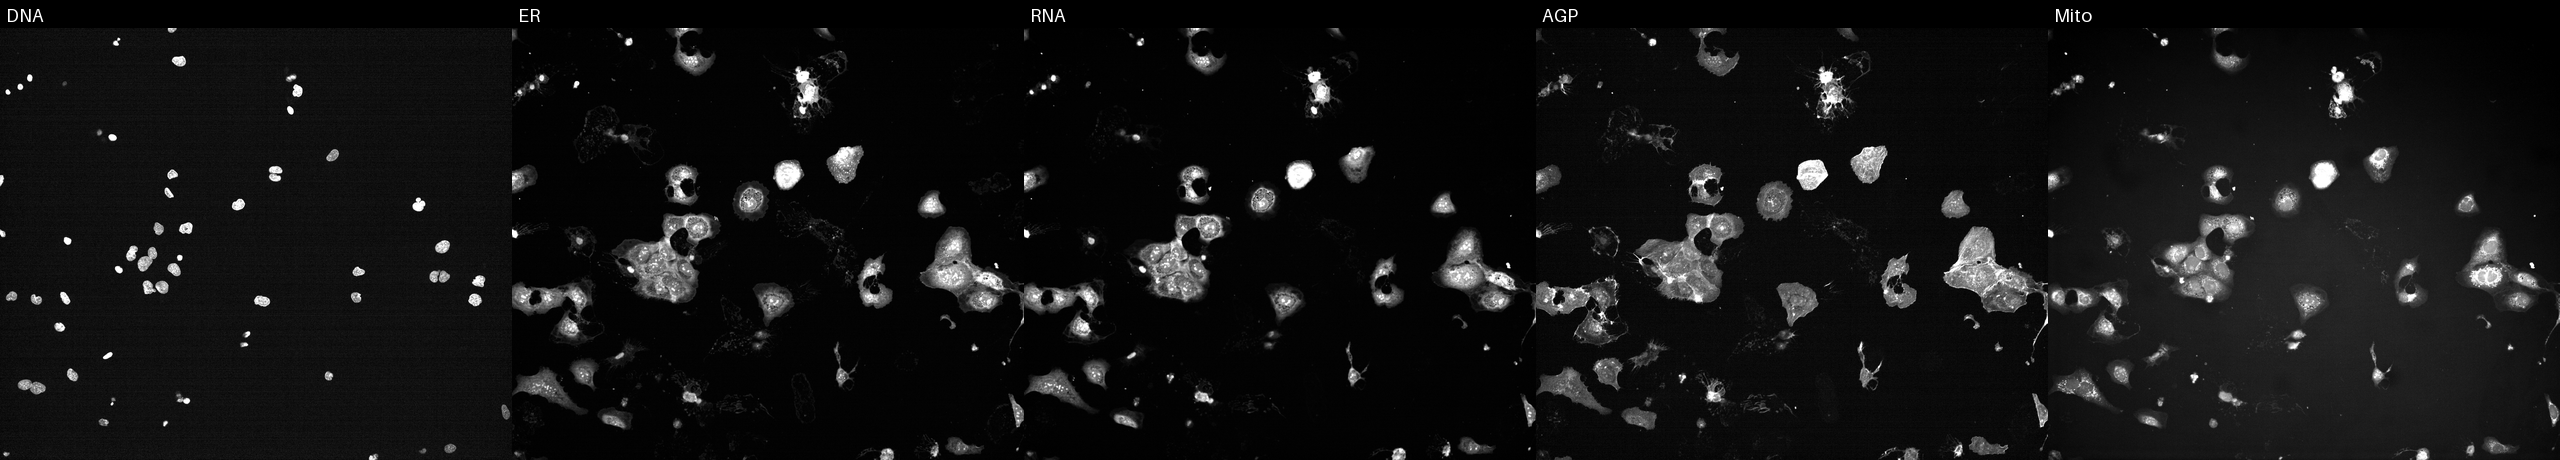
JUMP Cell Painting — TARGET2 plate. U2OS cells treated with a small-molecule compound (InChIKey AJVXVYTVAAWZAP-UHFFFAOYSA-N). From left to right: Hoechst 33342, concanavalin A, SYTO 14, phalloidin and WGA, MitoTracker. Source 7, plate CP3-SC1-25, well O05.